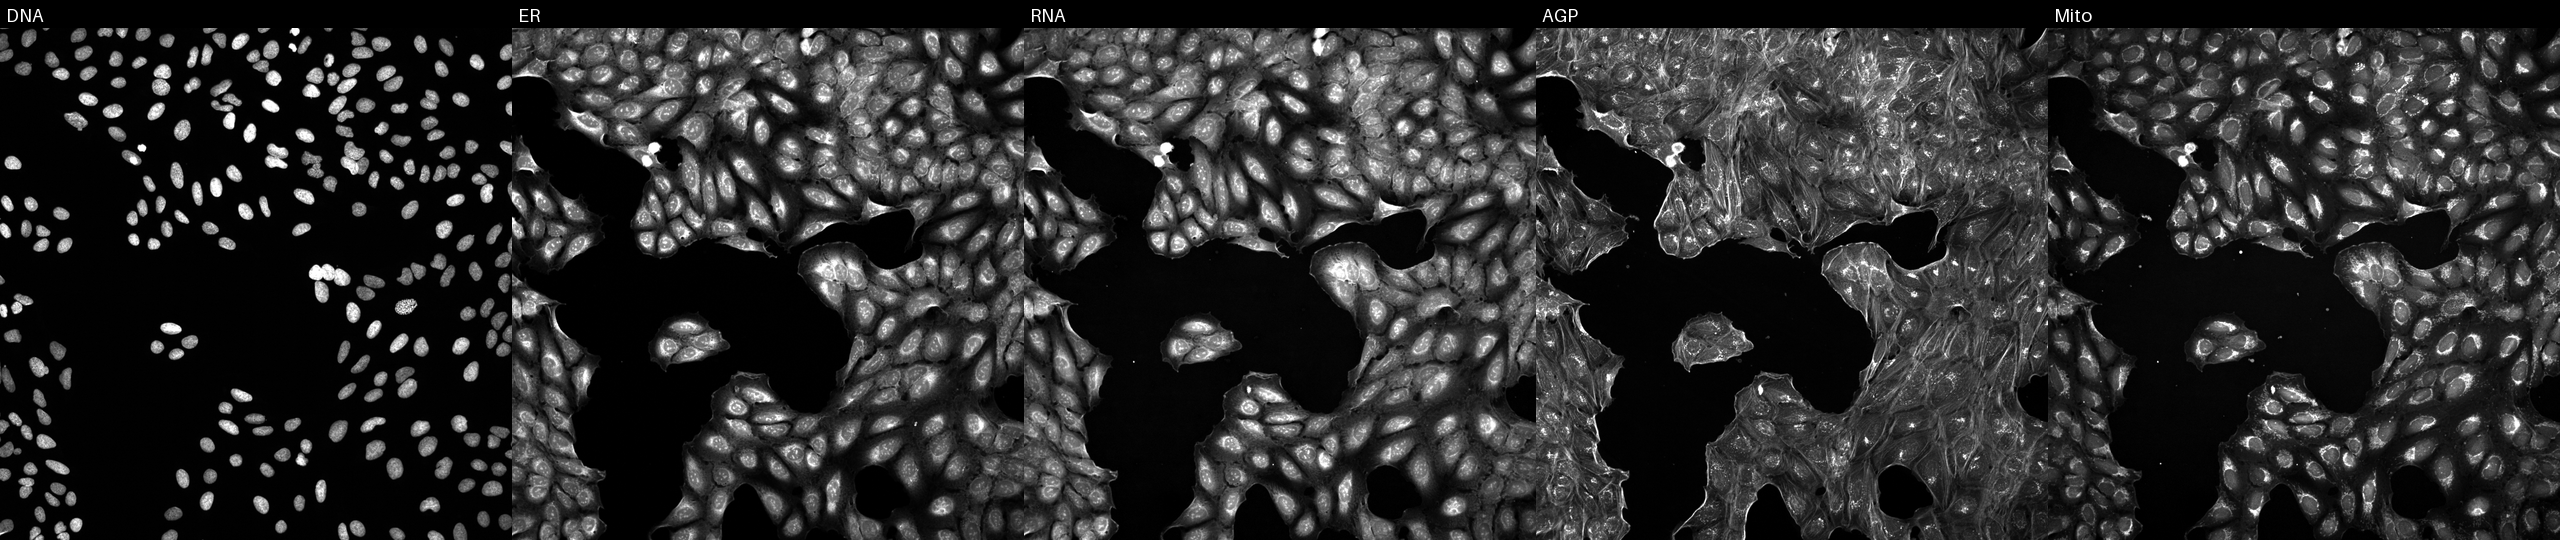
Panels show, left to right, DNA (nuclei); ER (endoplasmic reticulum); RNA (nucleoli and cytoplasmic RNA); AGP (actin cytoskeleton, Golgi, and plasma membrane); Mito (mitochondria). U2OS osteosarcoma cells exposed to DMSO alone as a negative control (JUMP id JCP2022_033924). Cell Painting assay, JUMP-CP dataset.